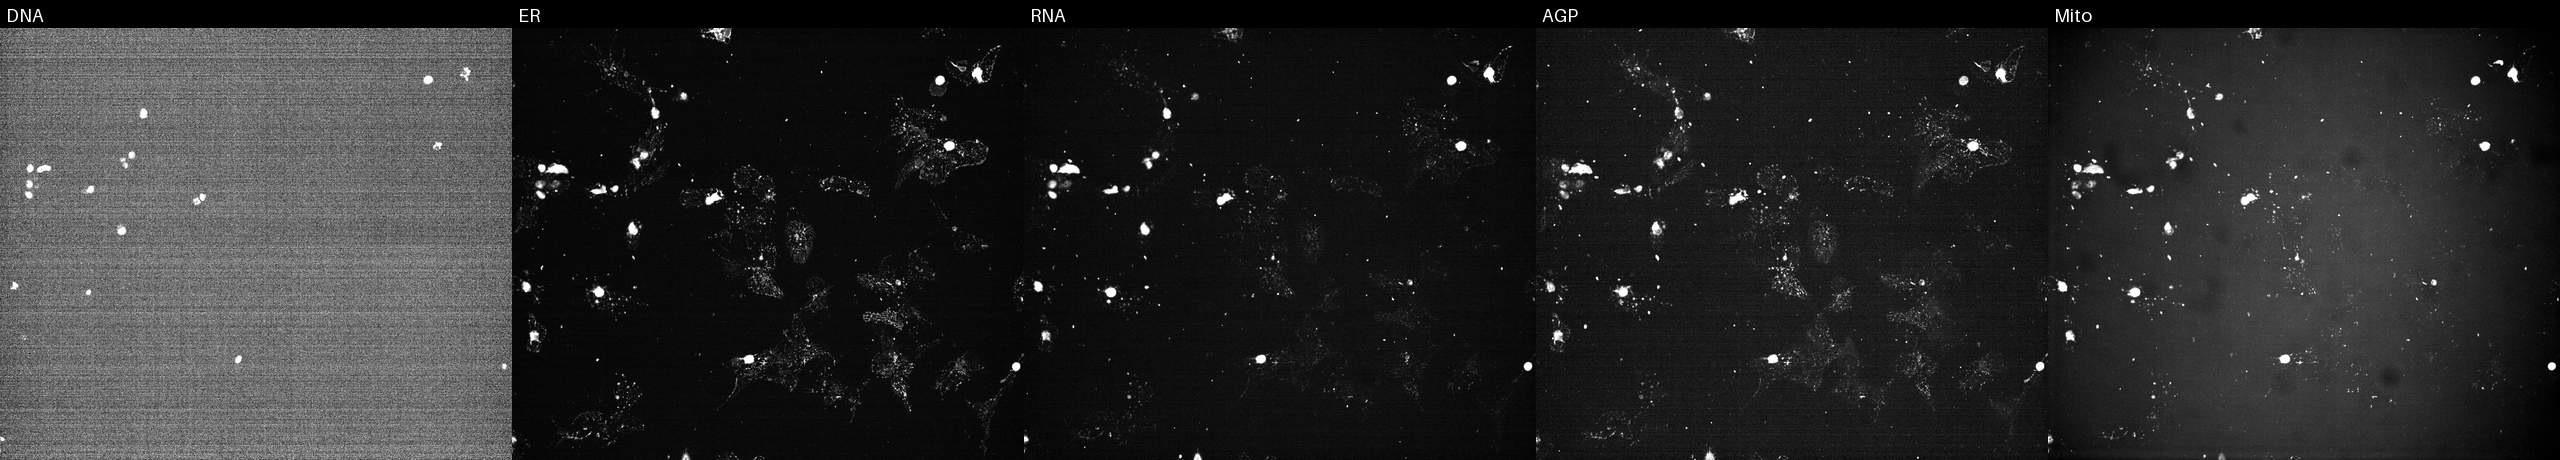
This image strip shows the five Cell Painting channels for a single field of U2OS cells treated with a small-molecule compound (InChIKey BBDGBGOVJPEFBT-UHFFFAOYSA-N) (JUMP id JCP2022_005163). The five panels, left to right, show DNA, ER, RNA, AGP, and Mito. Source 7, plate CP1-SC1-25, well I01.